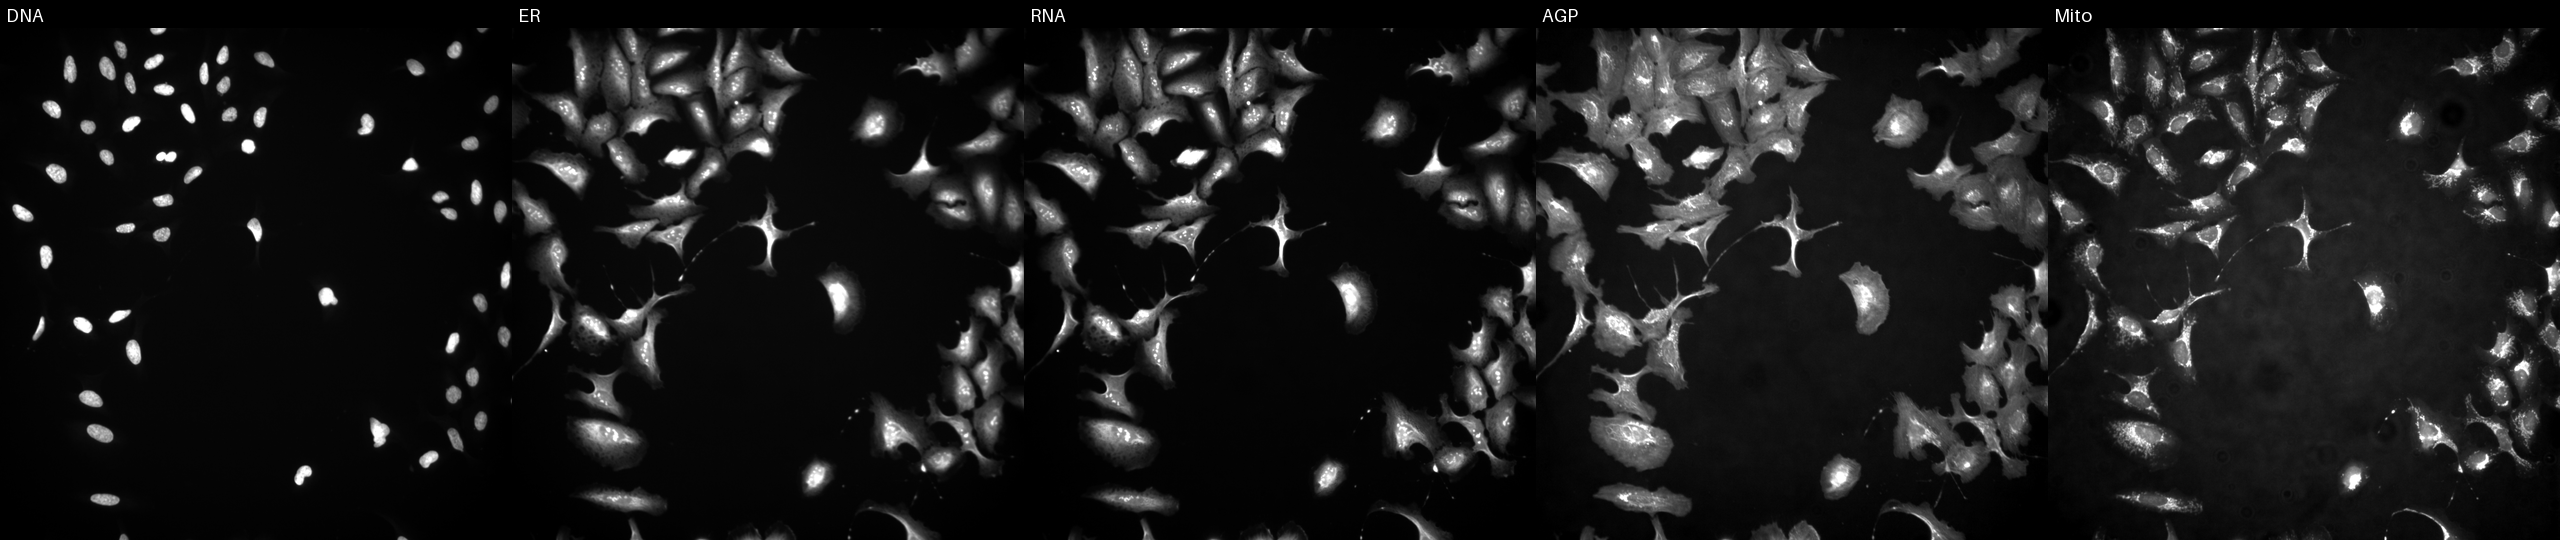
This image strip shows the five Cell Painting channels for a single field of U2OS cells with ZNF511 overexpressed (ORF) (JUMP id JCP2022_904428). Panels show, left to right, DNA (nuclei); ER (endoplasmic reticulum); RNA (nucleoli and cytoplasmic RNA); AGP (actin cytoskeleton, Golgi, and plasma membrane); Mito (mitochondria). Source 4, plate BR00117035, well K20.